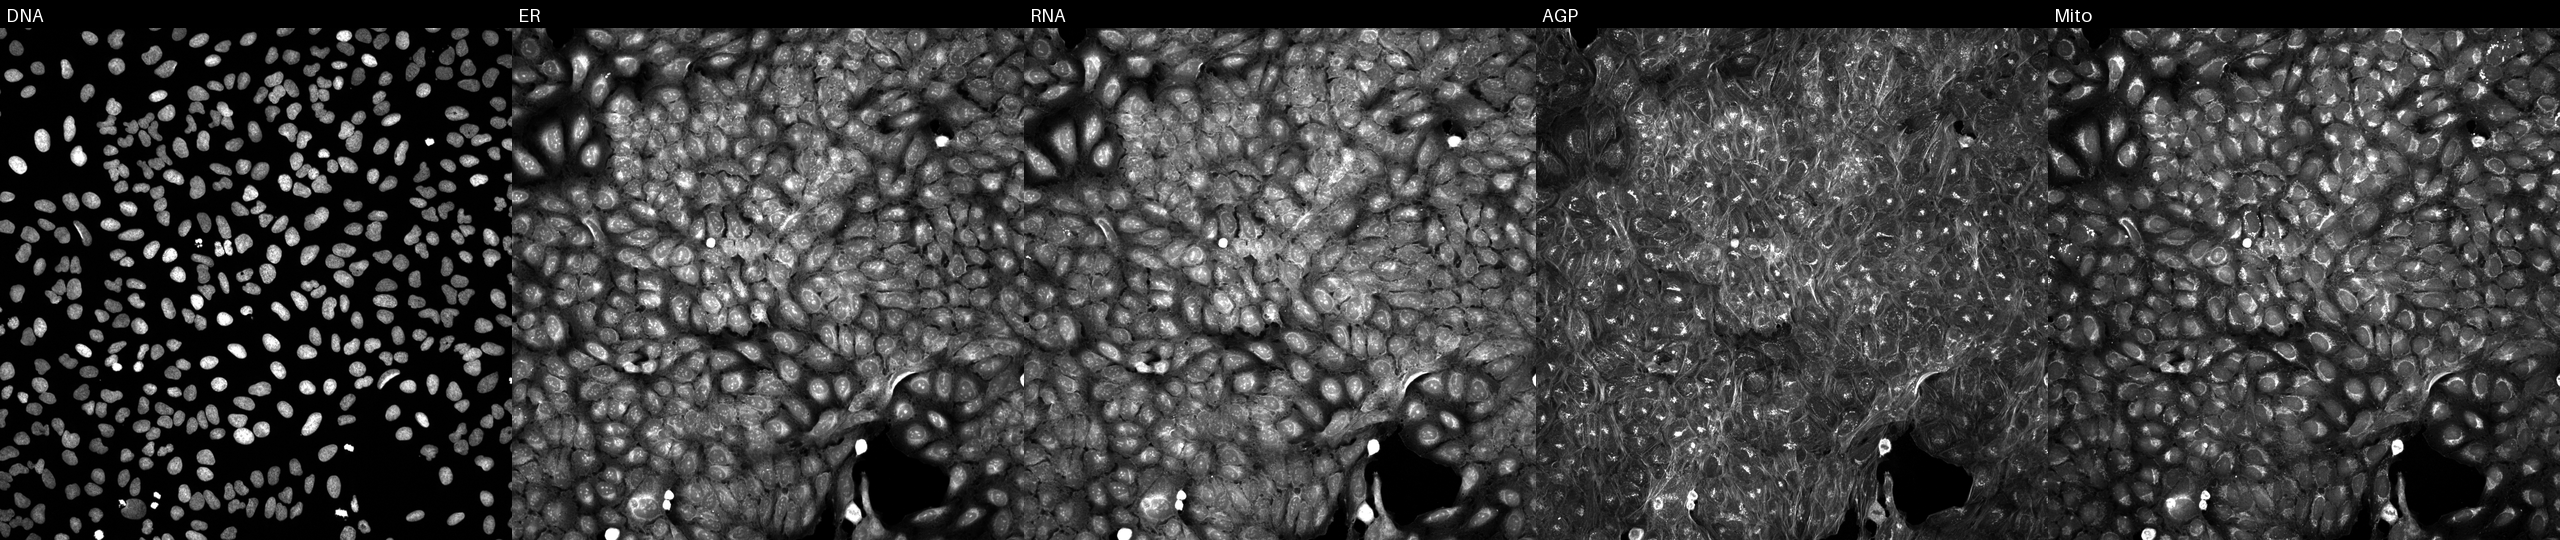
The five panels, left to right, show DNA (nuclei); ER (endoplasmic reticulum); RNA (nucleoli and cytoplasmic RNA); AGP (actin cytoskeleton, Golgi, and plasma membrane); Mito (mitochondria). U2OS osteosarcoma cells treated with a small-molecule compound (InChIKey AFWVWXAAWDYRGF-UHFFFAOYSA-N) [SMILES: CCN(CC)C(=O)N1CC(c2nc(C)no2)C2(CCOCC2)C1] (JUMP id JCP2022_001148). Cell Painting assay, JUMP-CP dataset. Source 5, plate APTJUM106, well D16.